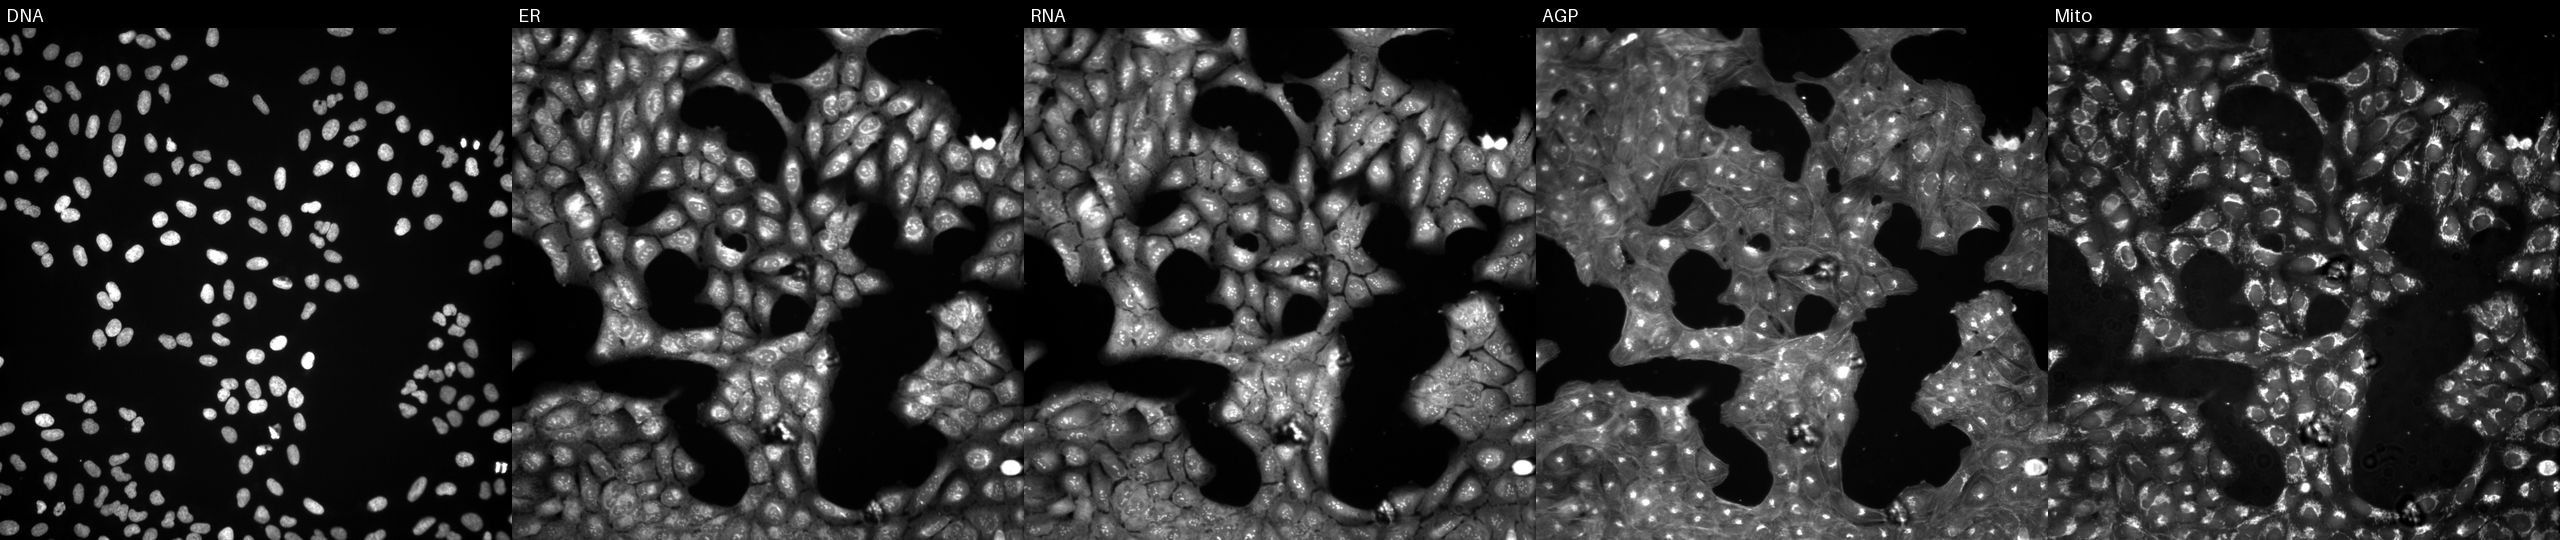
U2OS cells, Cell Painting assay, treated with DMSO vehicle only (negative control) (JUMP id JCP2022_033924). The five panels, left to right, show DNA (nuclei); ER (endoplasmic reticulum); RNA (nucleoli and cytoplasmic RNA); AGP (actin cytoskeleton, Golgi, and plasma membrane); Mito (mitochondria). Each panel is percentile-stretched 16-bit fluorescence.